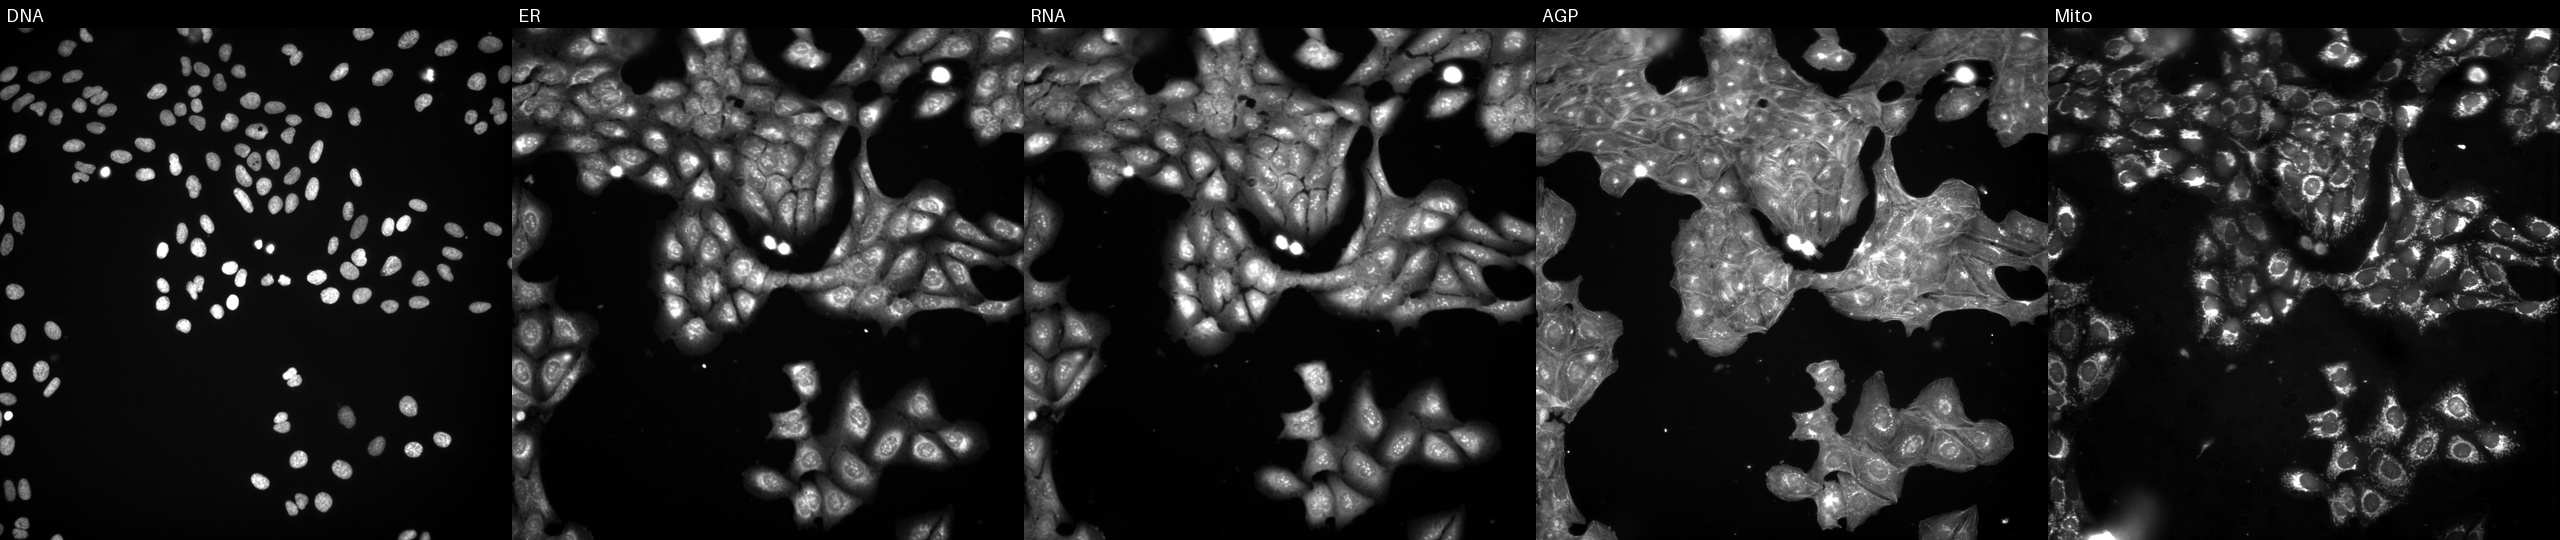
High-content fluorescence microscopy (Cell Painting). Cell line: U2OS. Perturbation: exposed to a small-molecule compound (InChIKey QUIIIYITNGOFEI-UHFFFAOYSA-N). From left to right: DNA (nuclei); ER (endoplasmic reticulum); RNA (nucleoli and cytoplasmic RNA); AGP (actin cytoskeleton, Golgi, and plasma membrane); Mito (mitochondria). Source 3, plate JCPQC053, well C12.